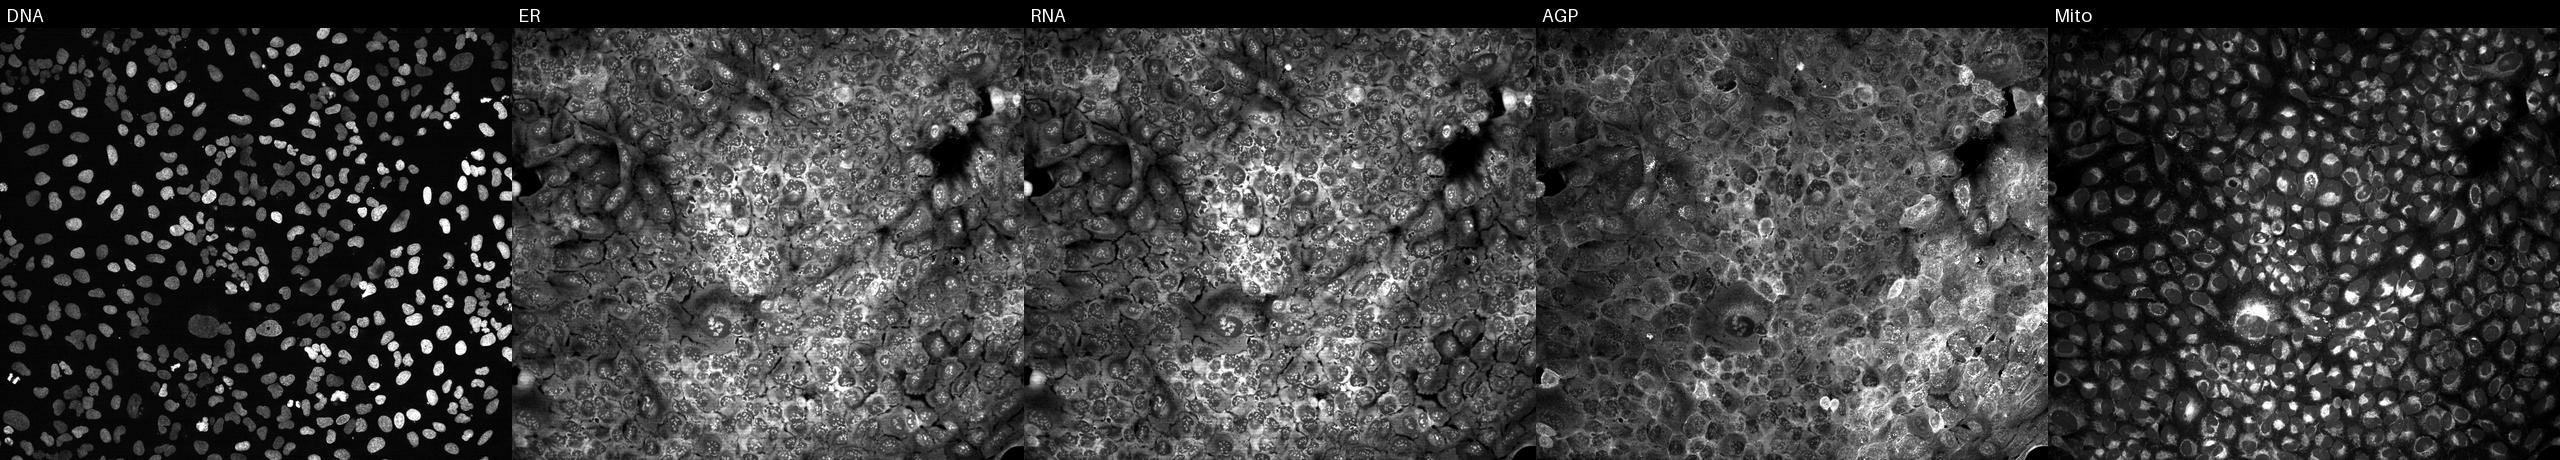
U2OS cells, Cell Painting assay, CRISPR-edited to disrupt IMMP1L (JUMP id JCP2022_803412). The five panels, left to right, show DNA (nuclei); ER (endoplasmic reticulum); RNA (nucleoli and cytoplasmic RNA); AGP (actin cytoskeleton, Golgi, and plasma membrane); Mito (mitochondria). Each panel is percentile-stretched 16-bit fluorescence. Source 13, plate CP-CC9-R3-02, well C07.